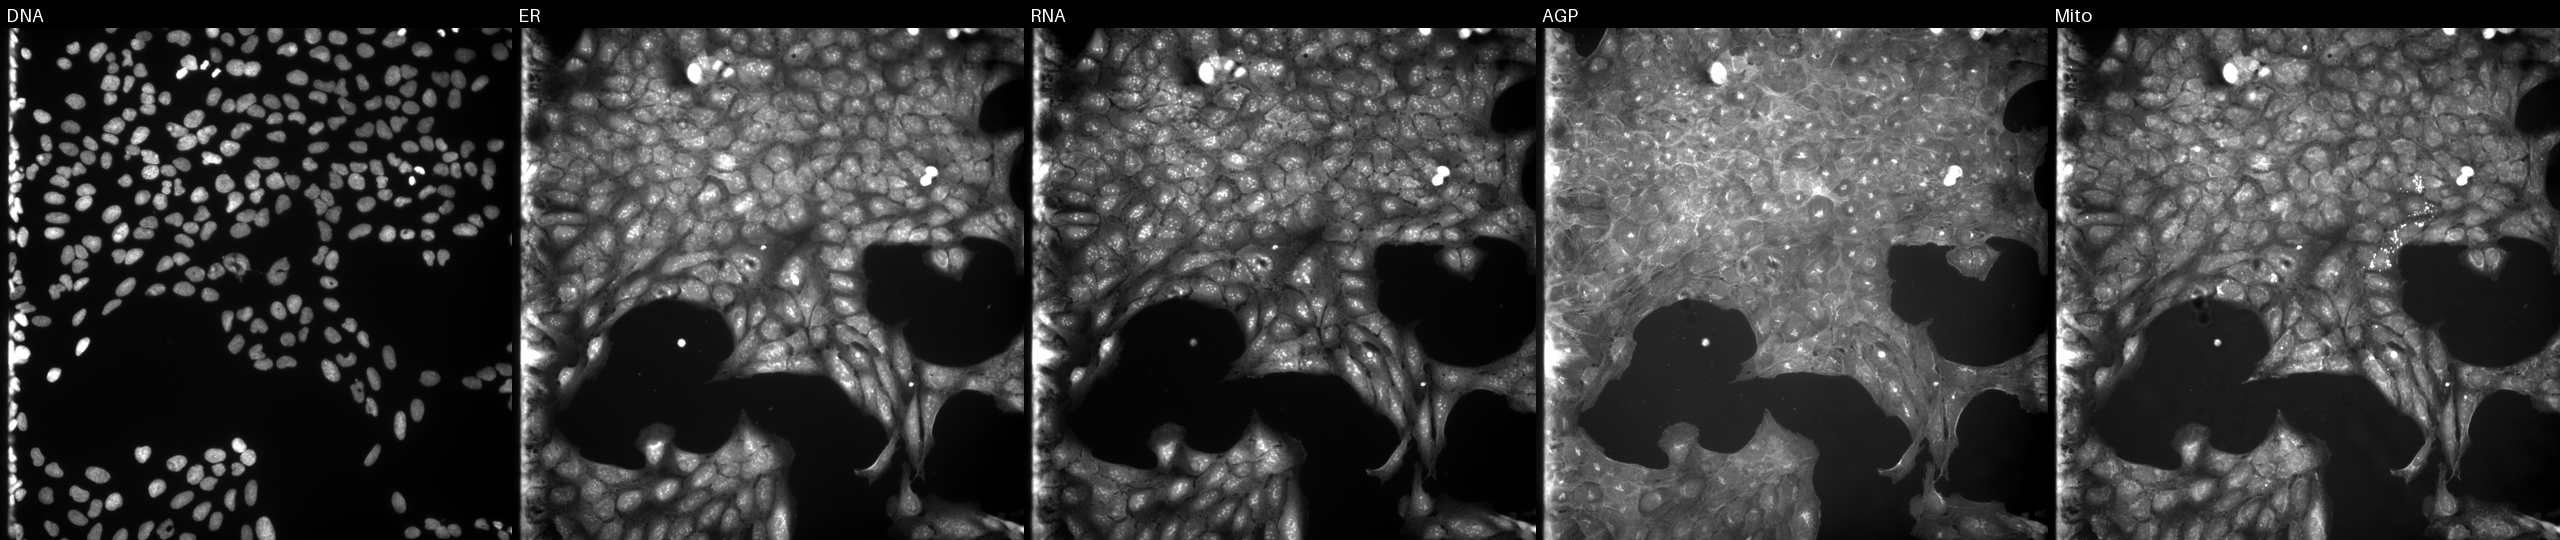
Five-channel Cell Painting image of U2OS cells exposed to the positive-control compound dexamethasone. From left to right: DNA (nuclei); ER (endoplasmic reticulum); RNA (nucleoli and cytoplasmic RNA); AGP (actin cytoskeleton, Golgi, and plasma membrane); Mito (mitochondria).